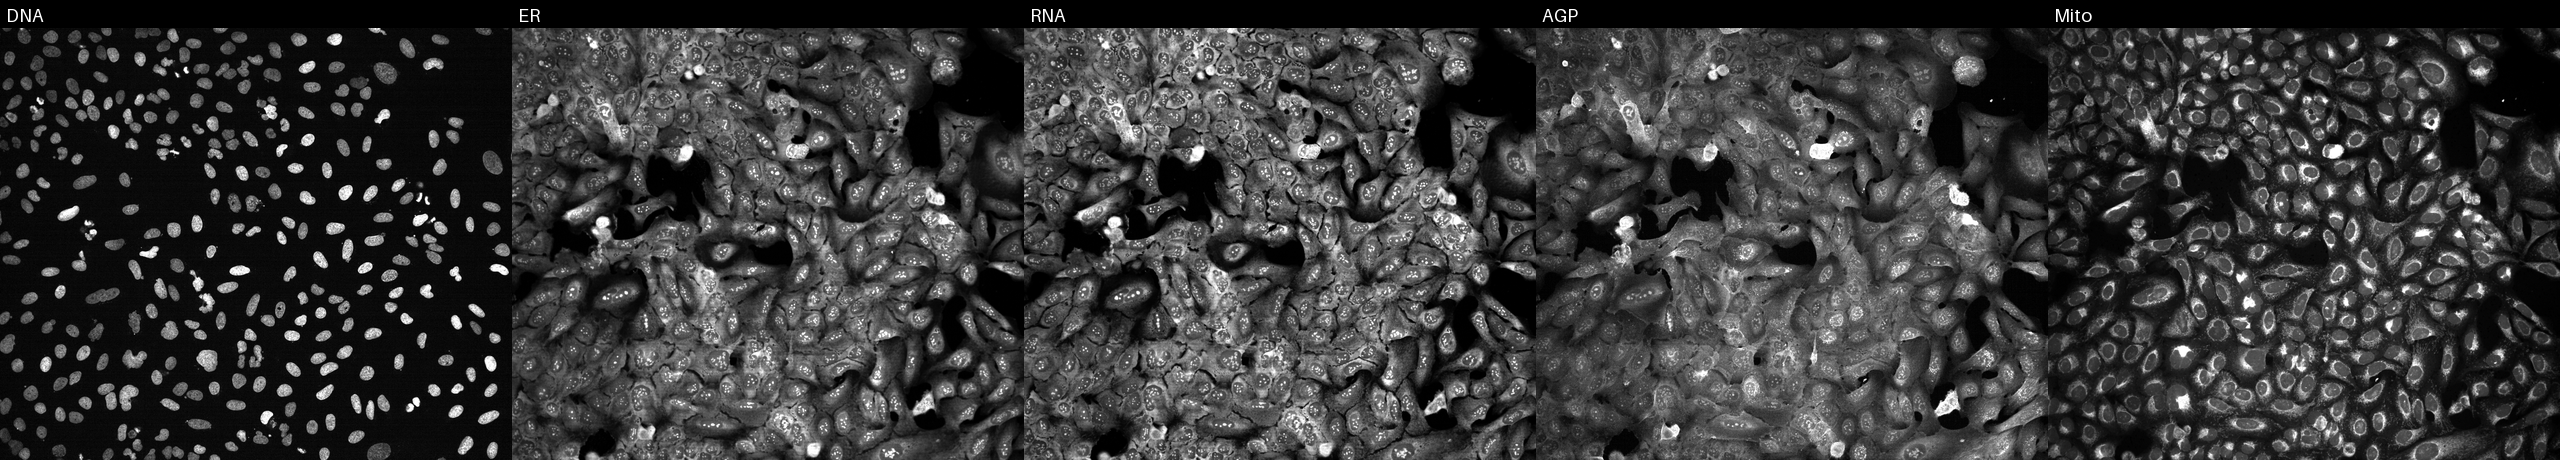
This image strip shows the five Cell Painting channels for a single field of U2OS cells following CRISPR knockout of QPCT. Panels show, left to right, DNA, ER, RNA, AGP, and Mito.